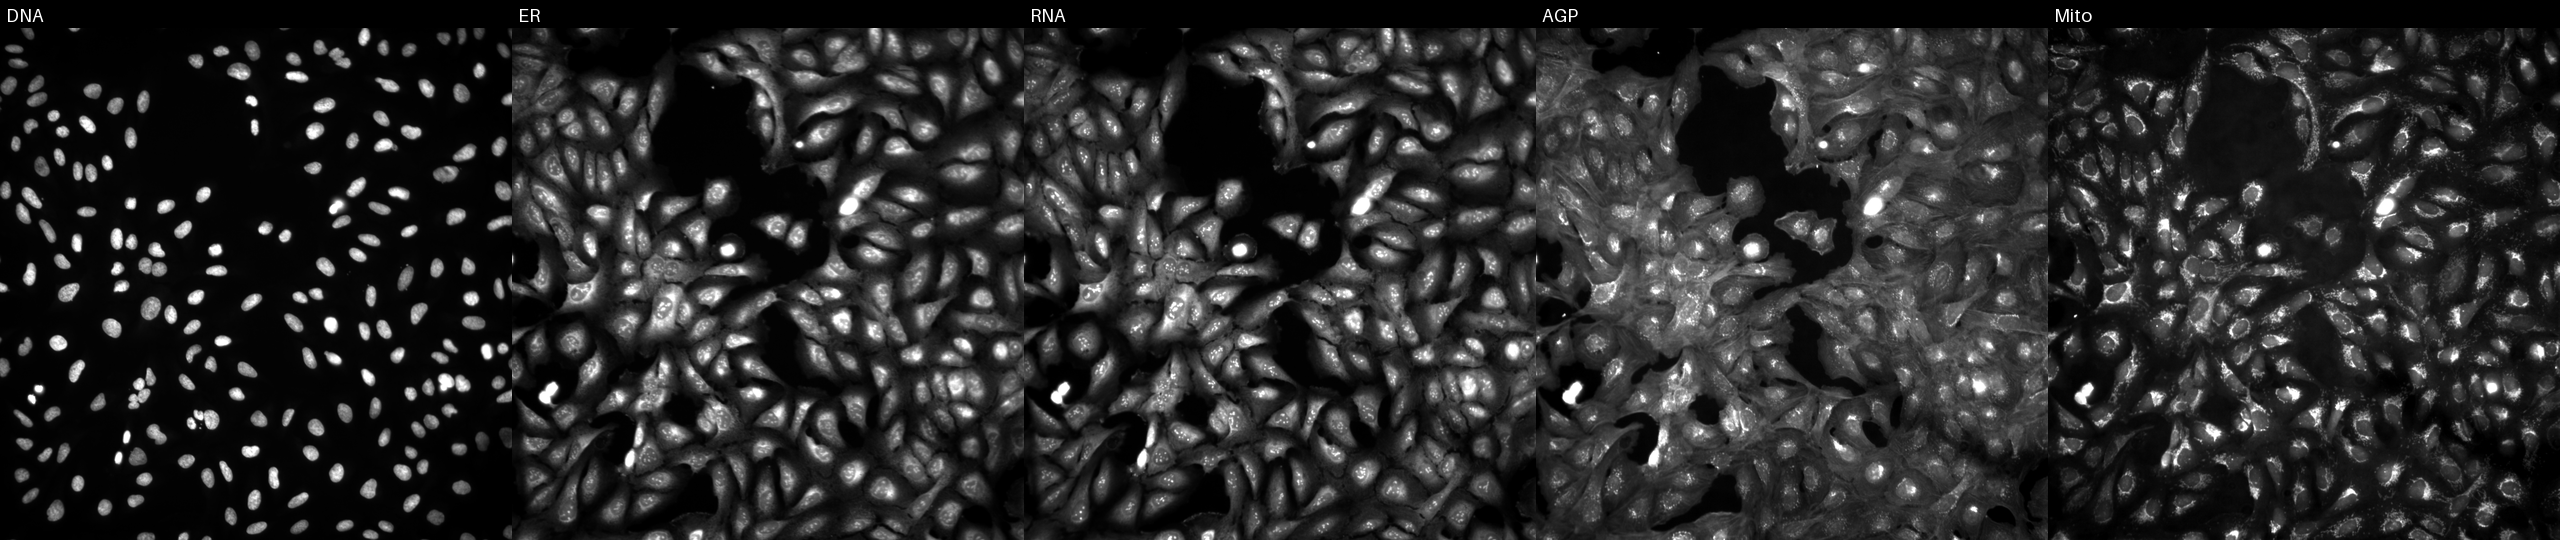
U2OS cells, Cell Painting assay, untreated (empty-well control) (JUMP id JCP2022_999999). Channels (left→right): DNA (nuclei); ER (endoplasmic reticulum); RNA (nucleoli and cytoplasmic RNA); AGP (actin cytoskeleton, Golgi, and plasma membrane); Mito (mitochondria). Each panel is percentile-stretched 16-bit fluorescence. Source 4, plate BR00124793, well D19.